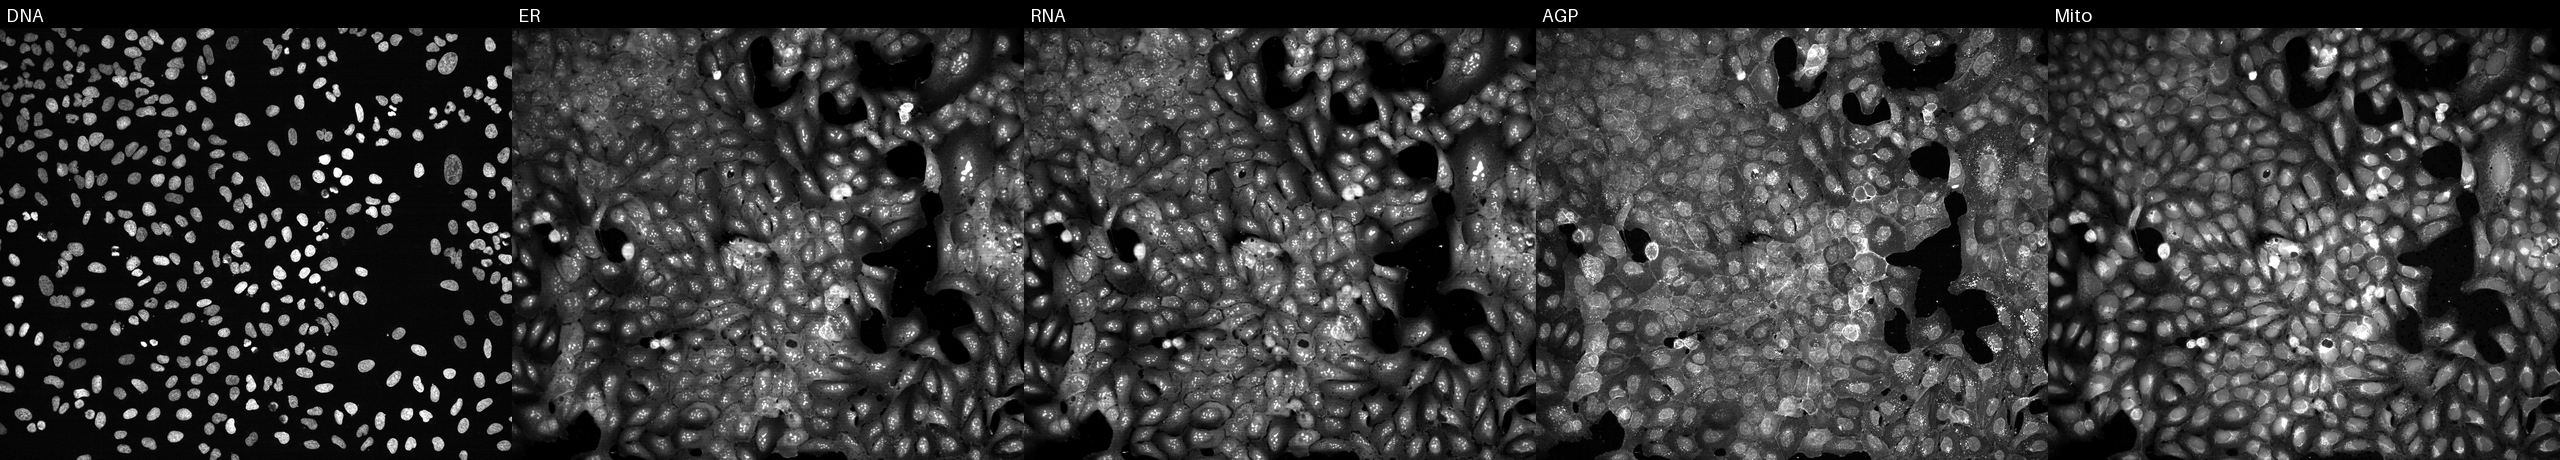
Five-channel Cell Painting image of U2OS cells CRISPR-edited to disrupt HMBS. From left to right: DNA, ER, RNA, AGP, and Mito. Source 13, plate CP-CC9-R1-02, well B15.